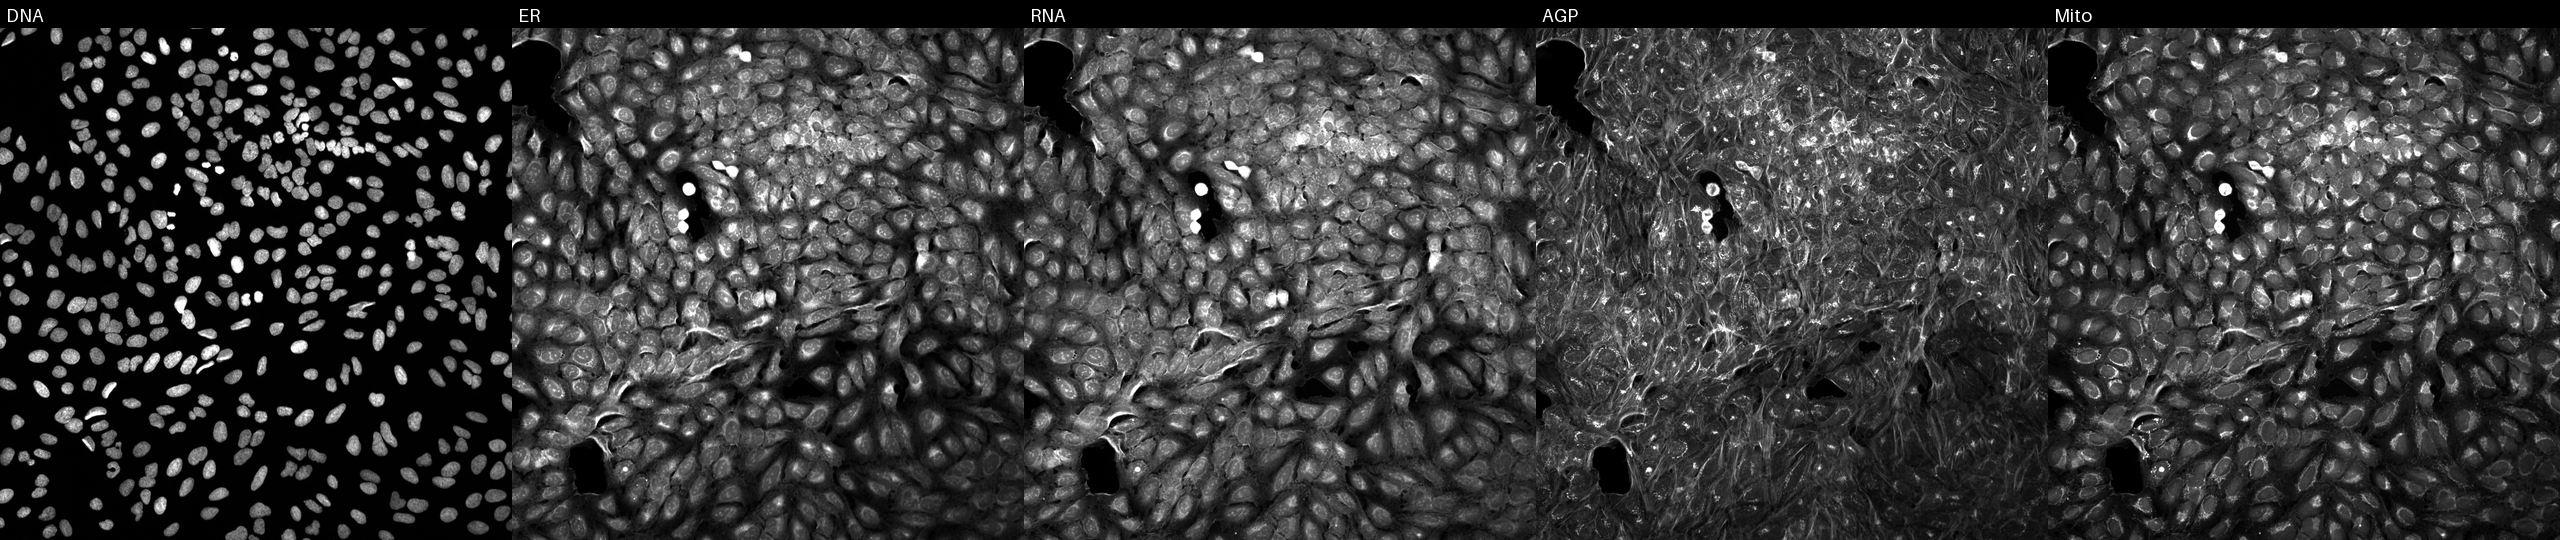
JUMP Cell Painting — COMPOUND plate. U2OS cells treated with aloxistatin (positive-control compound). Channels (left→right): DNA (nuclei); ER (endoplasmic reticulum); RNA (nucleoli and cytoplasmic RNA); AGP (actin cytoskeleton, Golgi, and plasma membrane); Mito (mitochondria). Source 5, plate APTJUM105, well M24.